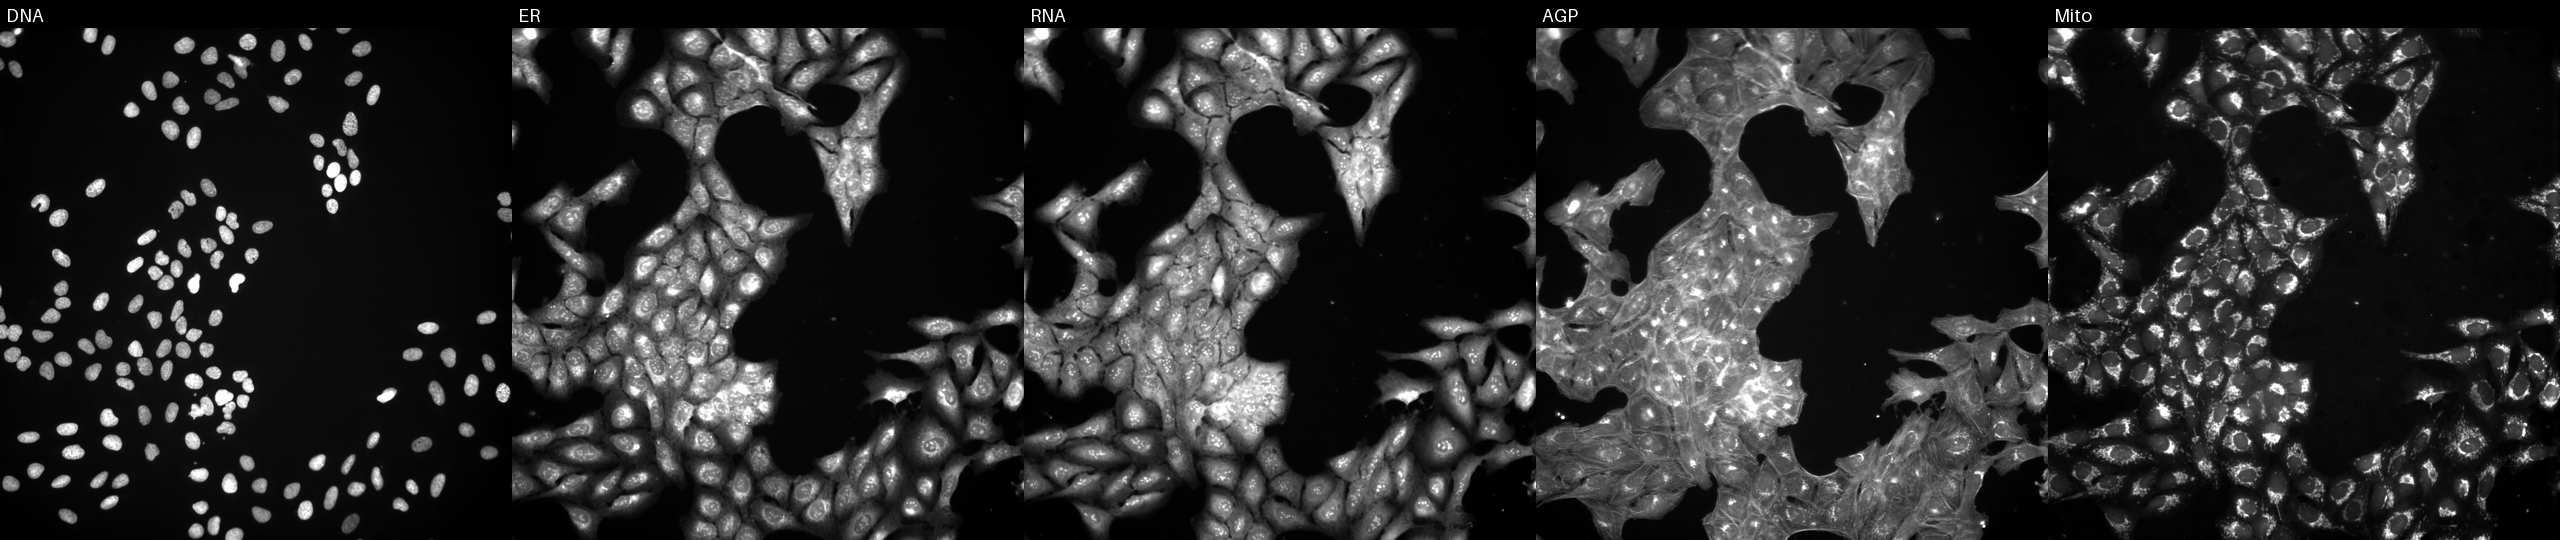
U2OS cells, Cell Painting assay, perturbed with a small-molecule compound (InChIKey GATOOAFUELABBW-UHFFFAOYSA-N) (JUMP id JCP2022_024231). Channels (left→right): Hoechst 33342, concanavalin A, SYTO 14, phalloidin and WGA, MitoTracker. Each panel is percentile-stretched 16-bit fluorescence. Source 3, plate BR5867b3, well C13.